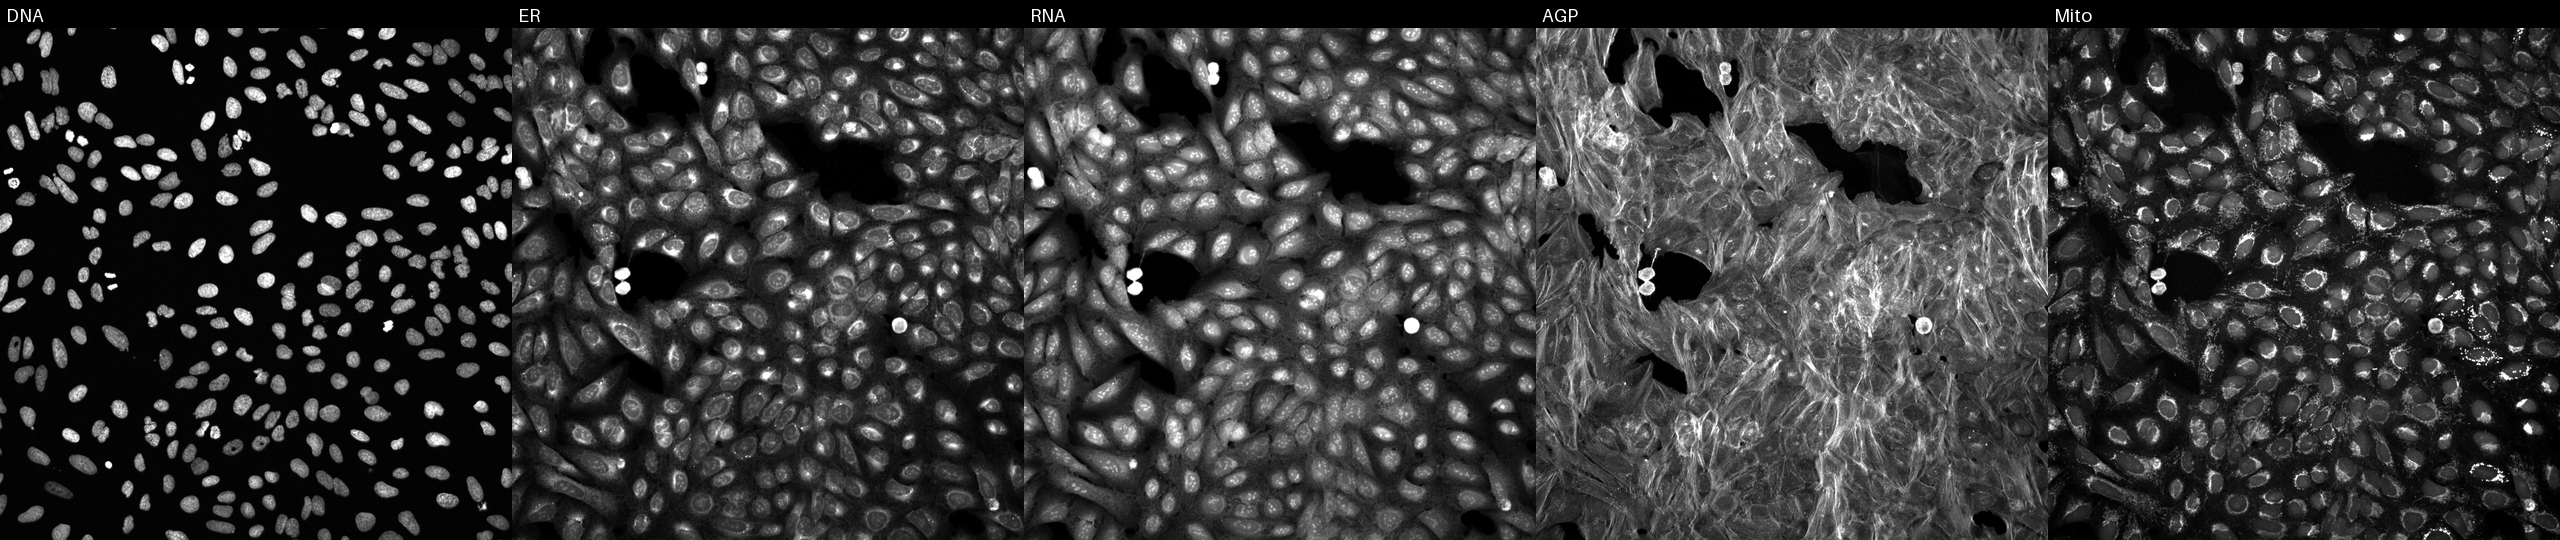
Five-channel Cell Painting image of U2OS cells exposed to a small-molecule compound (InChIKey VFPKRVSXILVQAC-UHFFFAOYSA-N) (JUMP id JCP2022_093645). The five panels, left to right, show DNA, ER, RNA, AGP, and Mito. Source 6, plate 110000293082, well I10.